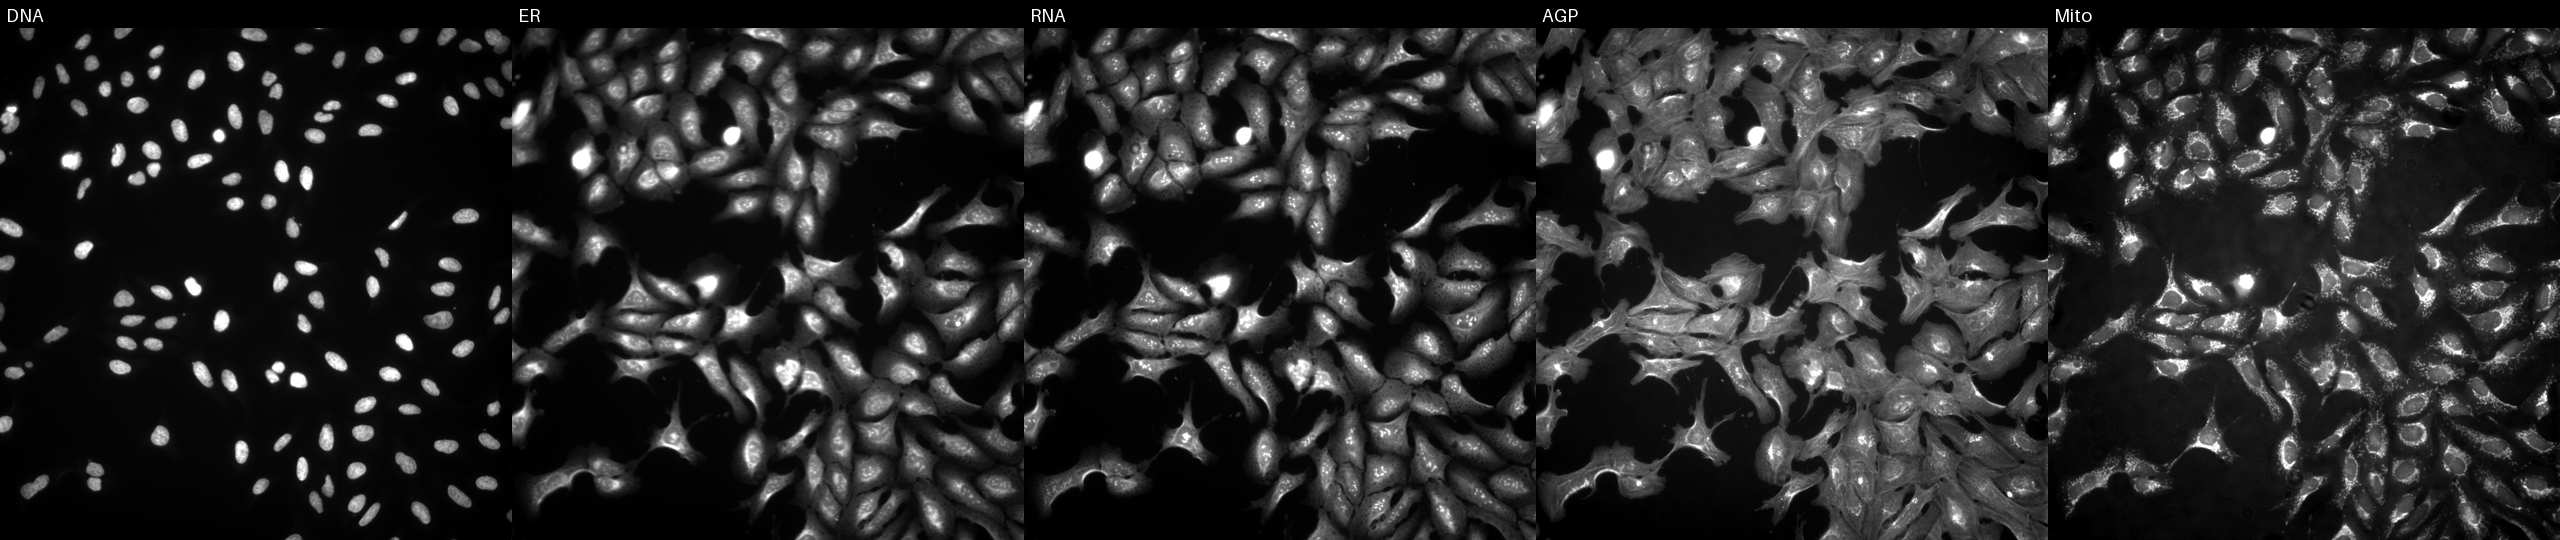
High-content fluorescence microscopy (Cell Painting). Cell line: U2OS. Perturbation: overexpressing LYPD4 via ORF transduction (JUMP id JCP2022_912342). The five panels, left to right, show DNA, ER, RNA, AGP, and Mito. Source 4, plate BR00123509, well D04.